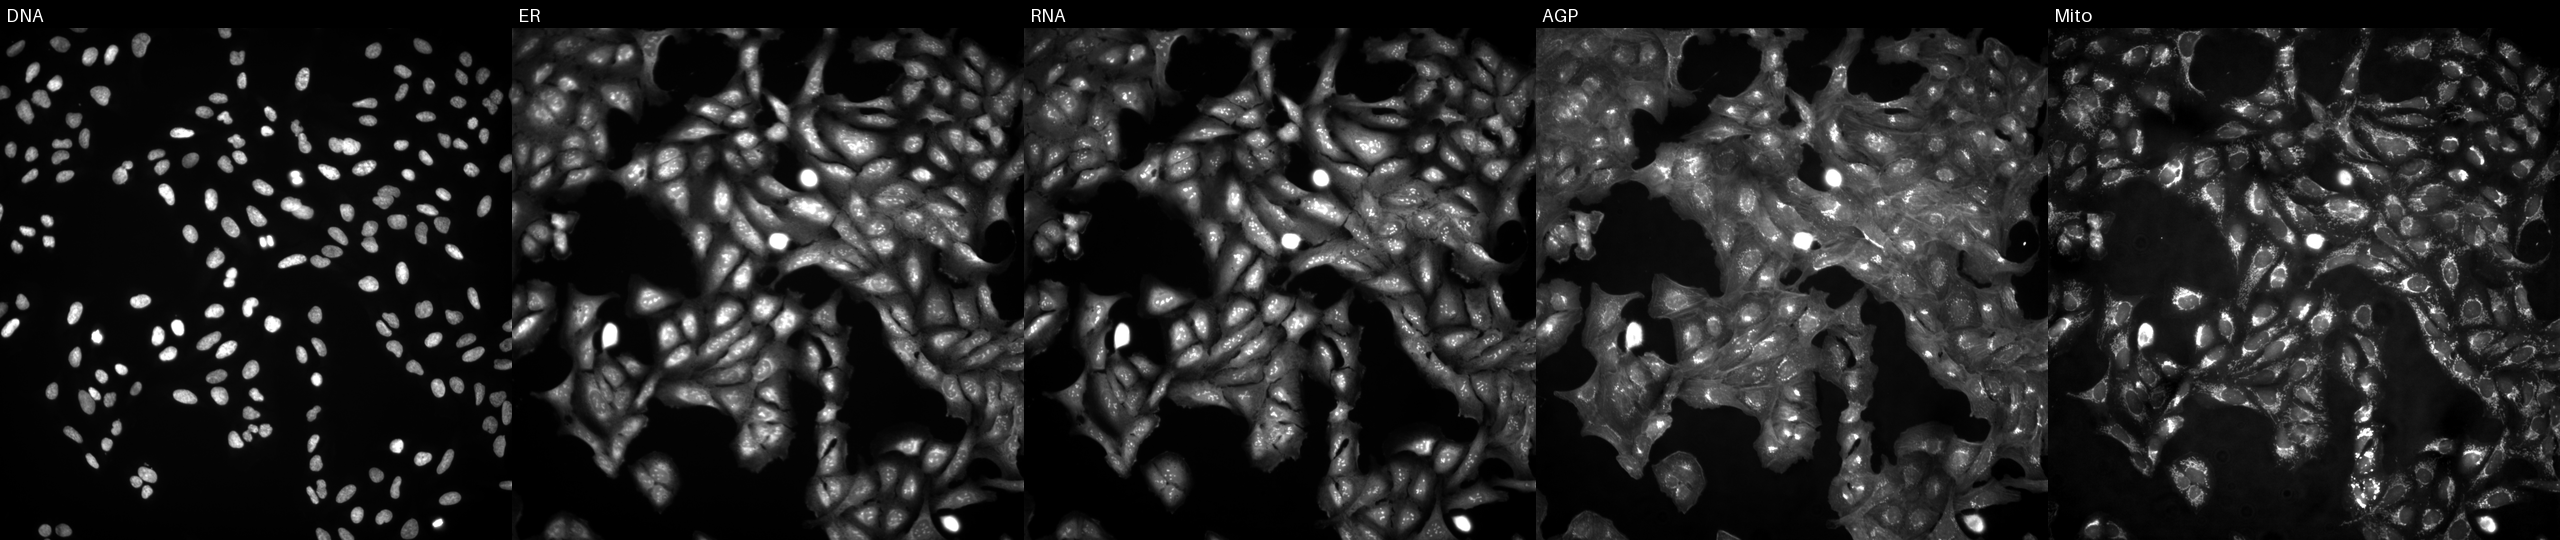
High-content fluorescence microscopy (Cell Painting). Cell line: U2OS. Perturbation: in an empty control well (no perturbation). Channels (left→right): DNA (nuclei); ER (endoplasmic reticulum); RNA (nucleoli and cytoplasmic RNA); AGP (actin cytoskeleton, Golgi, and plasma membrane); Mito (mitochondria).